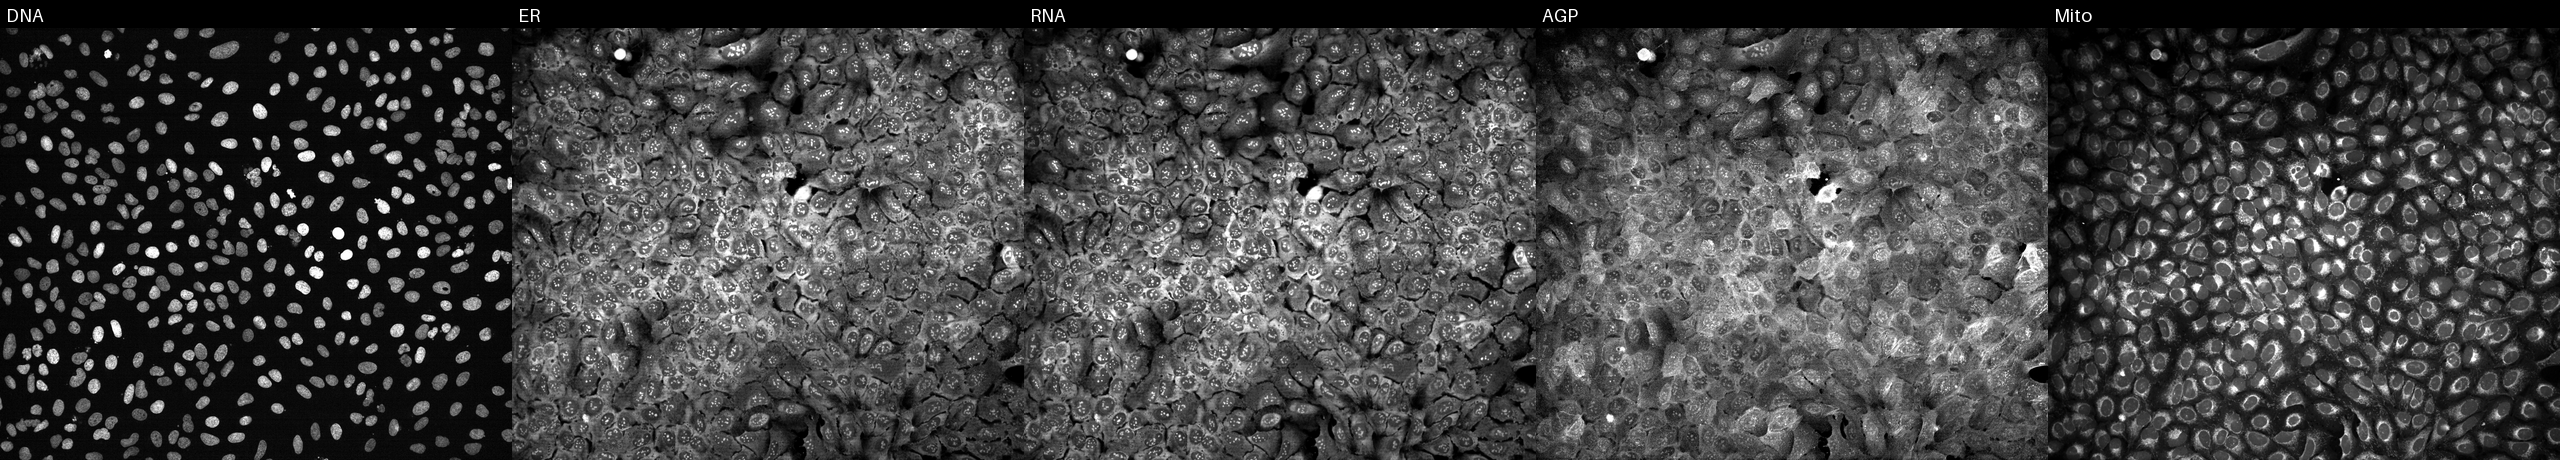
Five-channel Cell Painting image of U2OS cells CRISPR-edited to disrupt KIF22. Panels show, left to right, DNA (nuclei); ER (endoplasmic reticulum); RNA (nucleoli and cytoplasmic RNA); AGP (actin cytoskeleton, Golgi, and plasma membrane); Mito (mitochondria).